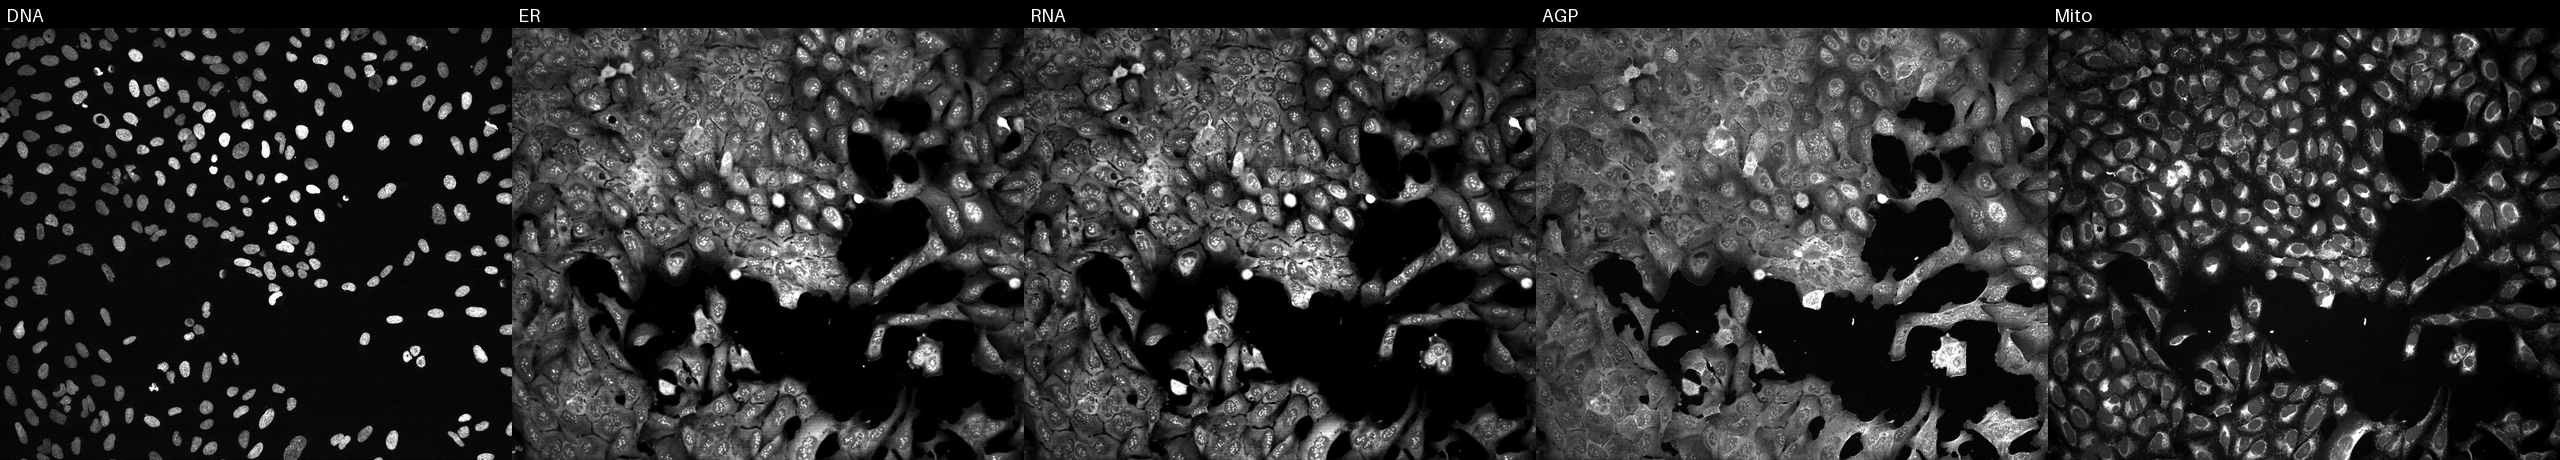
Five-channel Cell Painting image of U2OS cells following CRISPR knockout of SPR (JUMP id JCP2022_806749). Panels show, left to right, DNA (nuclei); ER (endoplasmic reticulum); RNA (nucleoli and cytoplasmic RNA); AGP (actin cytoskeleton, Golgi, and plasma membrane); Mito (mitochondria). Source 13, plate CP-CC9-R3-02, well F05.